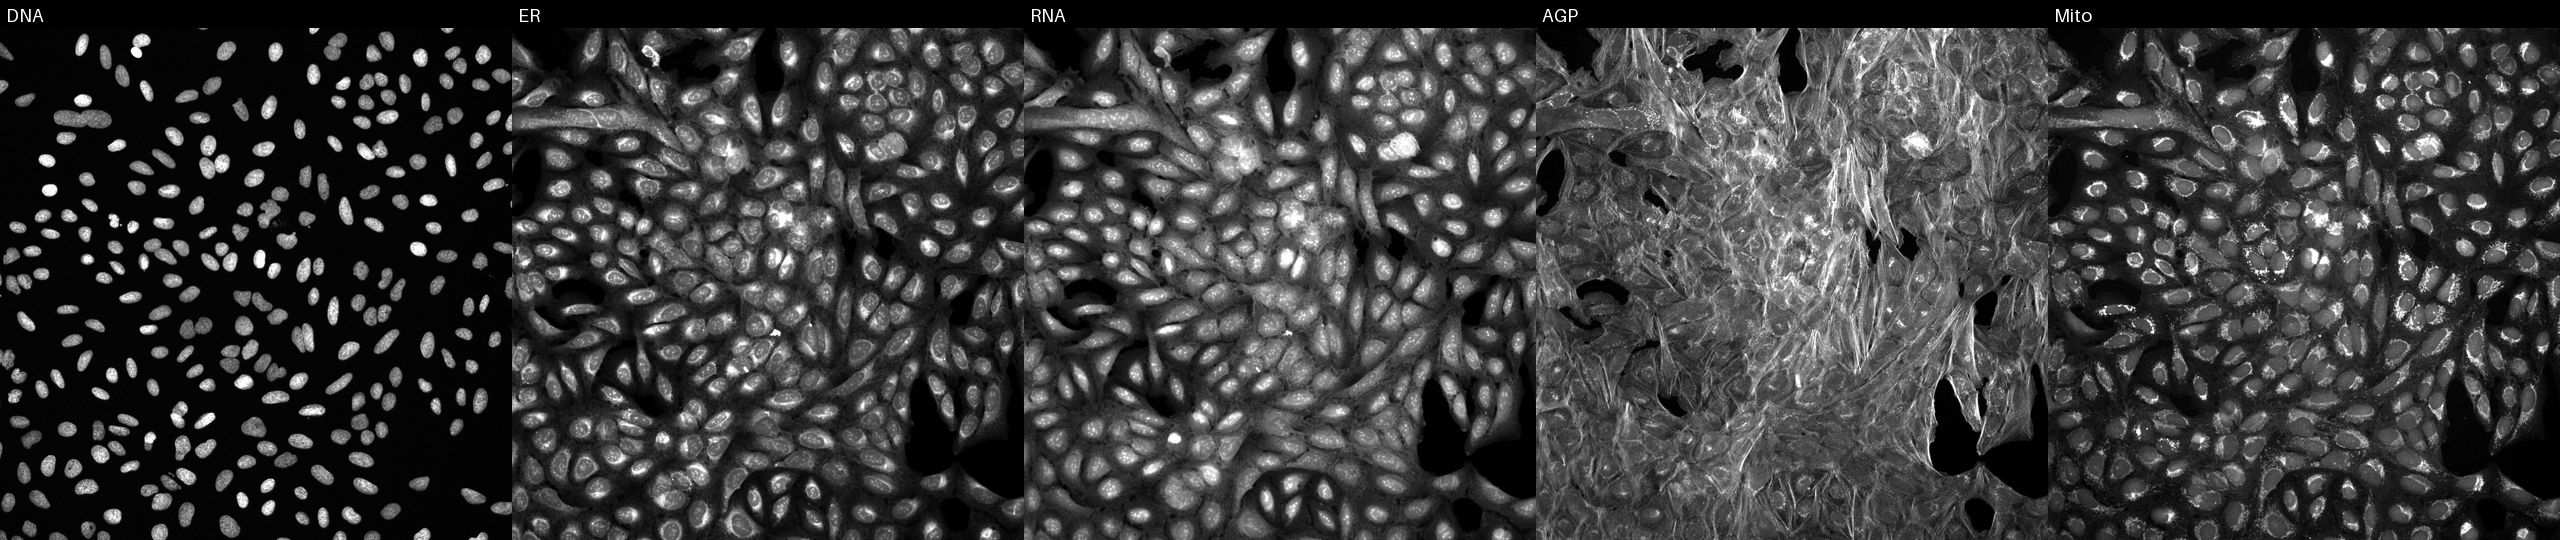
Five-channel Cell Painting image of U2OS cells perturbed with a small-molecule compound (InChIKey XXYGTCZJJLTAGH-UHFFFAOYSA-N) (JUMP id JCP2022_106781). Channels (left→right): DNA (nuclei); ER (endoplasmic reticulum); RNA (nucleoli and cytoplasmic RNA); AGP (actin cytoskeleton, Golgi, and plasma membrane); Mito (mitochondria). Source 6, plate 110000294901, well J06.